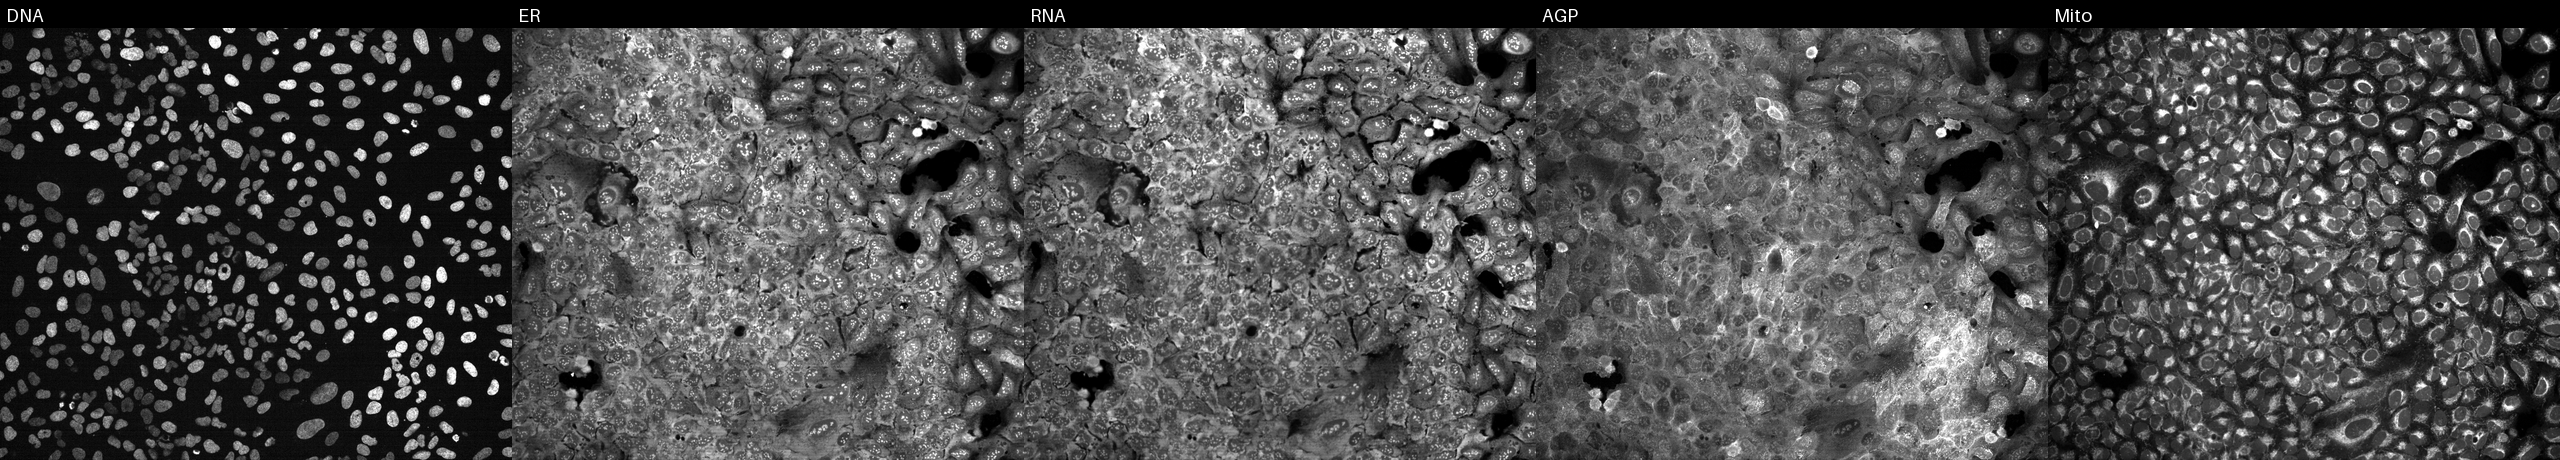
From left to right: DNA (nuclei); ER (endoplasmic reticulum); RNA (nucleoli and cytoplasmic RNA); AGP (actin cytoskeleton, Golgi, and plasma membrane); Mito (mitochondria). U2OS osteosarcoma cells following CRISPR knockout of SNX9. Cell Painting assay, JUMP-CP dataset. Source 13, plate CP-CC9-R4-04, well H06.